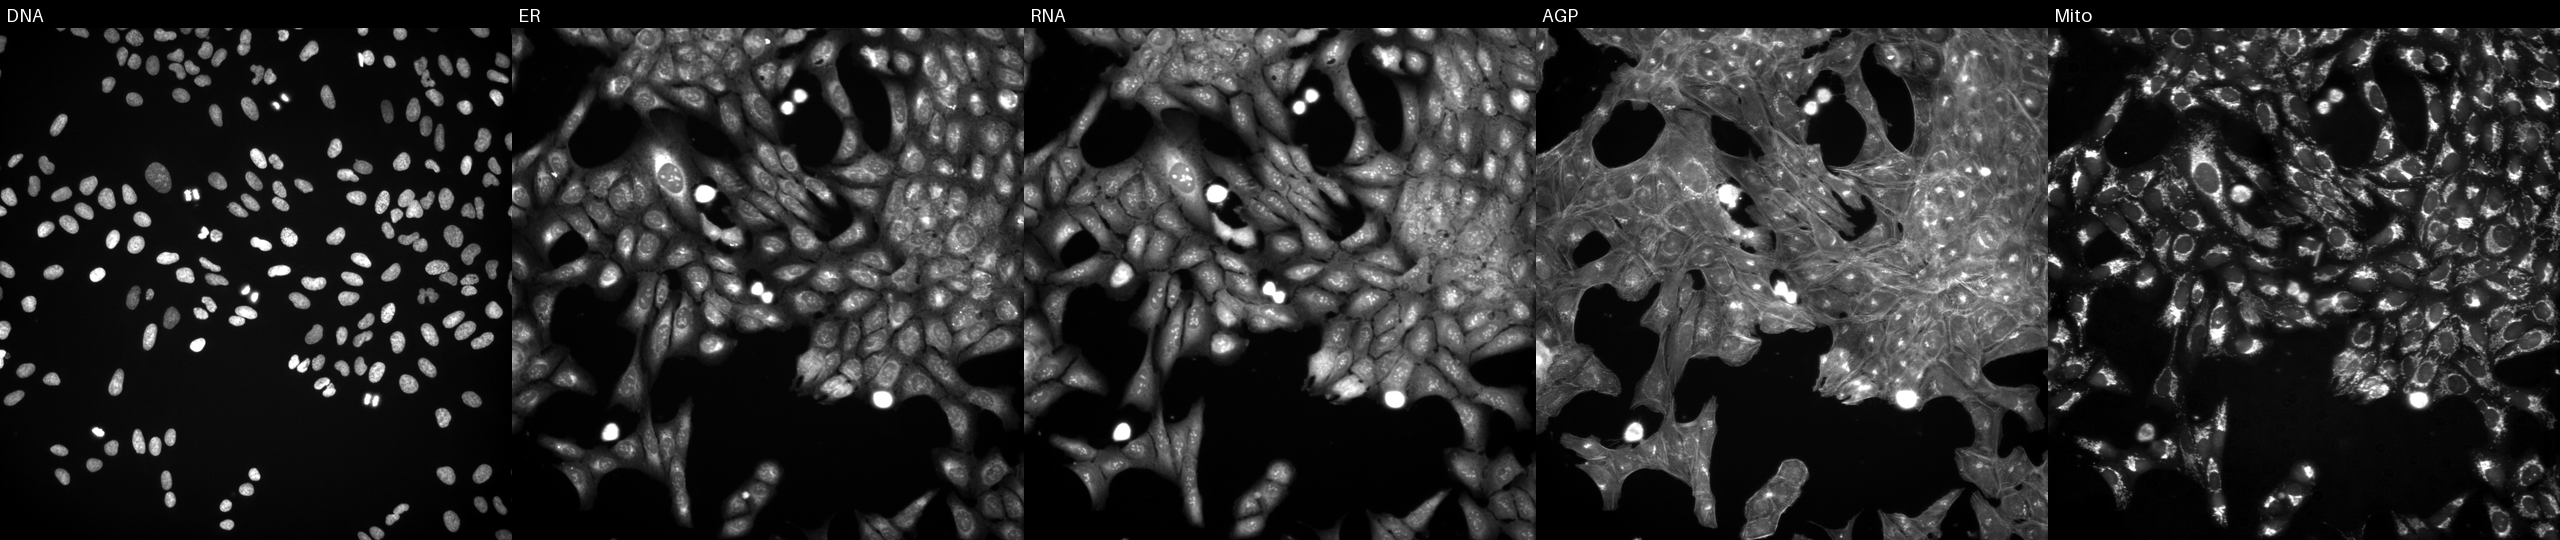
This image strip shows the five Cell Painting channels for a single field of U2OS cells exposed to a small-molecule compound (InChIKey QVZCXCJXTMIDME-UHFFFAOYSA-N). Channels (left→right): DNA (nuclei); ER (endoplasmic reticulum); RNA (nucleoli and cytoplasmic RNA); AGP (actin cytoskeleton, Golgi, and plasma membrane); Mito (mitochondria).